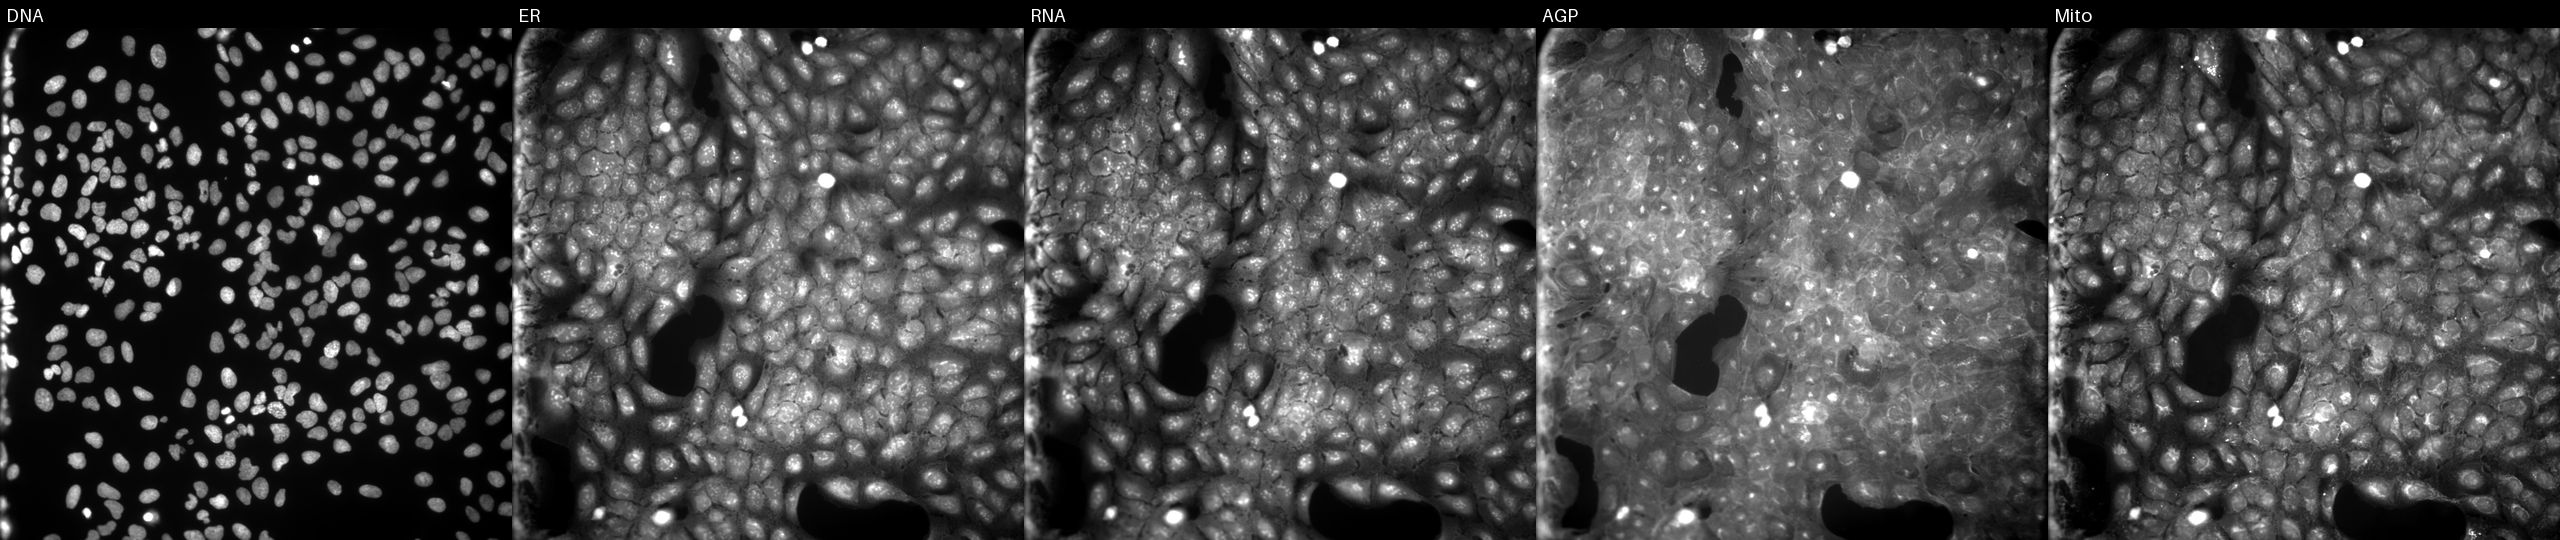
This image strip shows the five Cell Painting channels for a single field of U2OS cells exposed to a small-molecule compound (JUMP id JCP2022_005033). Channels (left→right): DNA (nuclei); ER (endoplasmic reticulum); RNA (nucleoli and cytoplasmic RNA); AGP (actin cytoskeleton, Golgi, and plasma membrane); Mito (mitochondria). Source 9, plate GR00003382, well Y09.